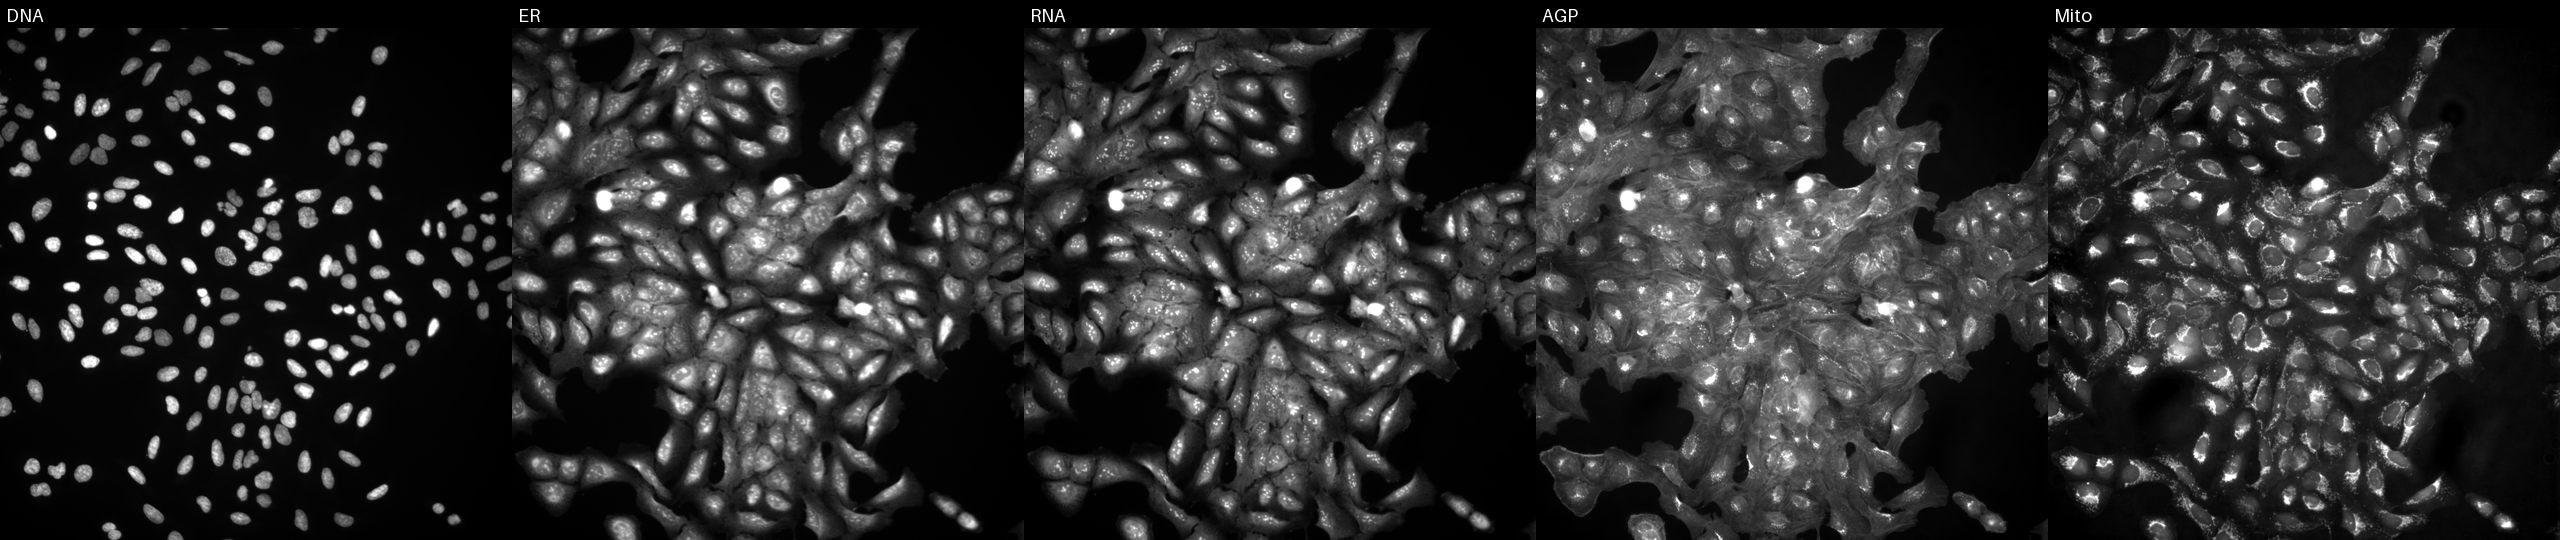
Channels (left→right): DNA, ER, RNA, AGP, and Mito. U2OS osteosarcoma cells in an empty control well (no perturbation). Cell Painting assay, JUMP-CP dataset. Source 4, plate BR00123946, well K15.